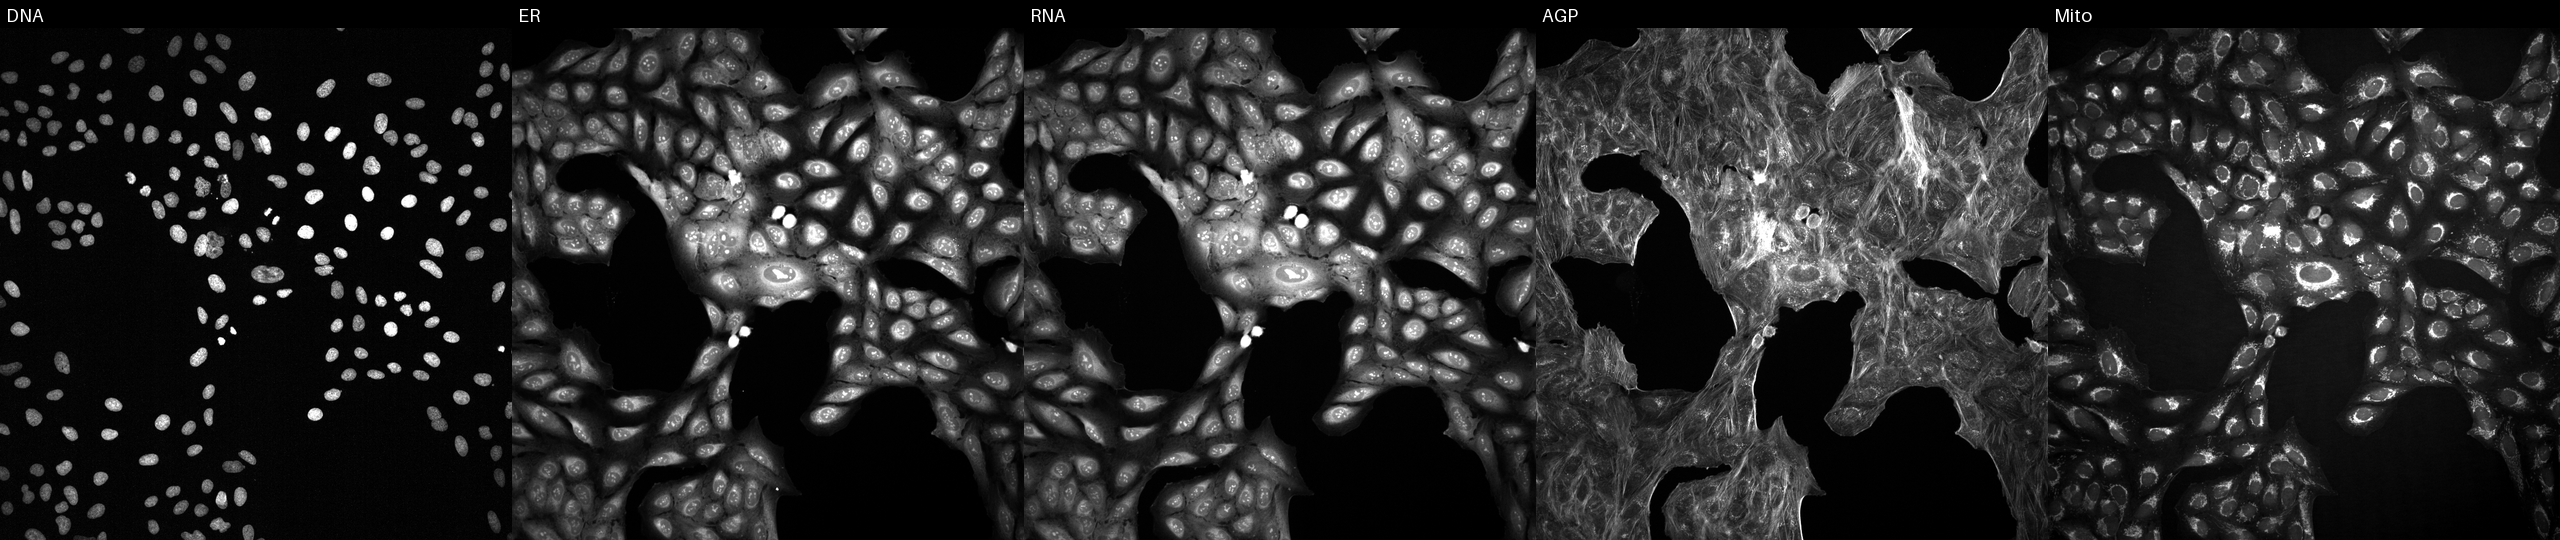
The five panels, left to right, show Hoechst 33342, concanavalin A, SYTO 14, phalloidin and WGA, MitoTracker. U2OS osteosarcoma cells with an unidentified perturbation (not annotated in JUMP metadata). Cell Painting assay, JUMP-CP dataset. Source 2, plate 1053601756, well P04.